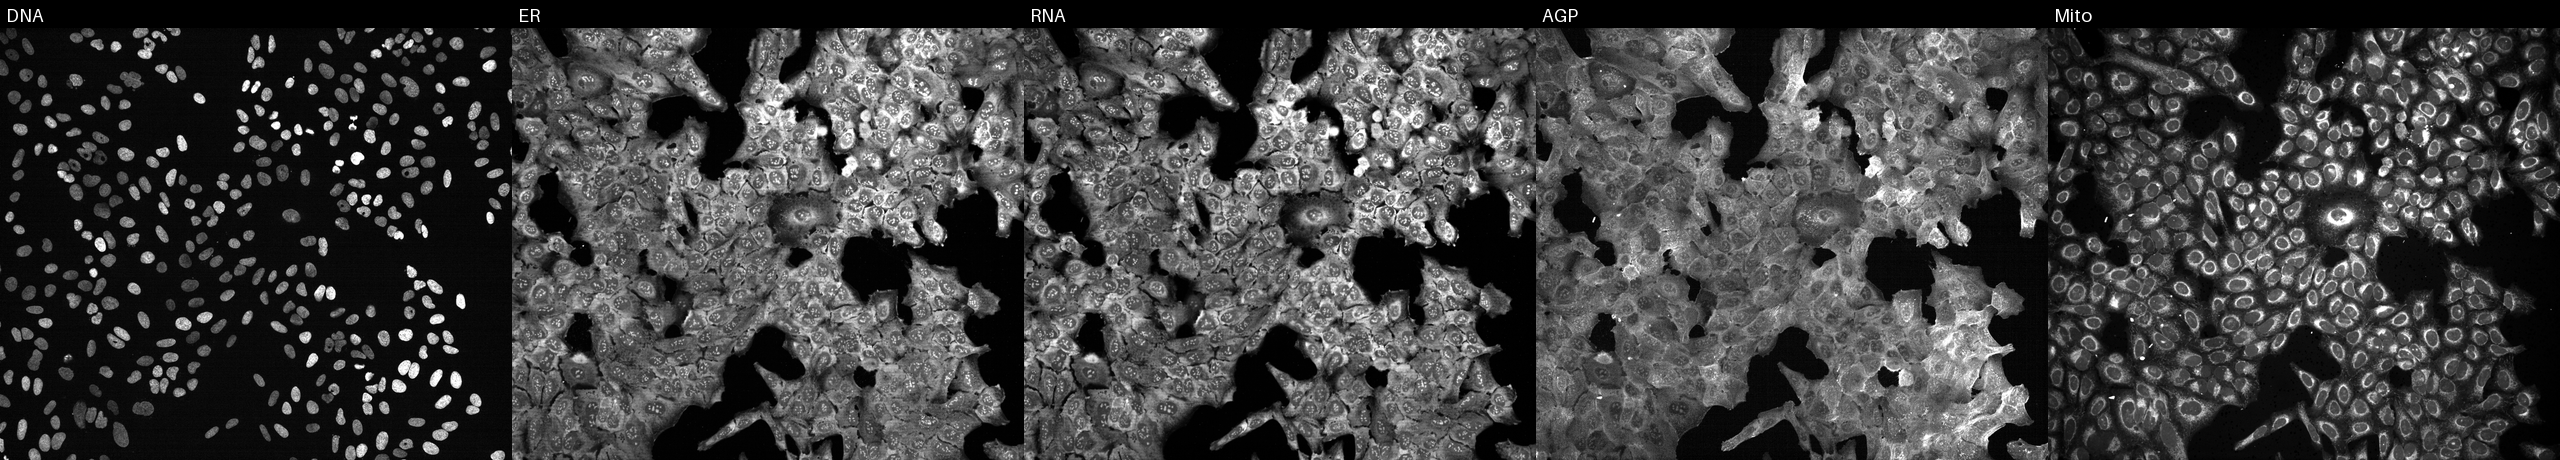
High-content fluorescence microscopy (Cell Painting). Cell line: U2OS. Perturbation: with ATP2A2 knocked out by CRISPR (JUMP id JCP2022_800710). Channels (left→right): DNA, ER, RNA, AGP, and Mito.